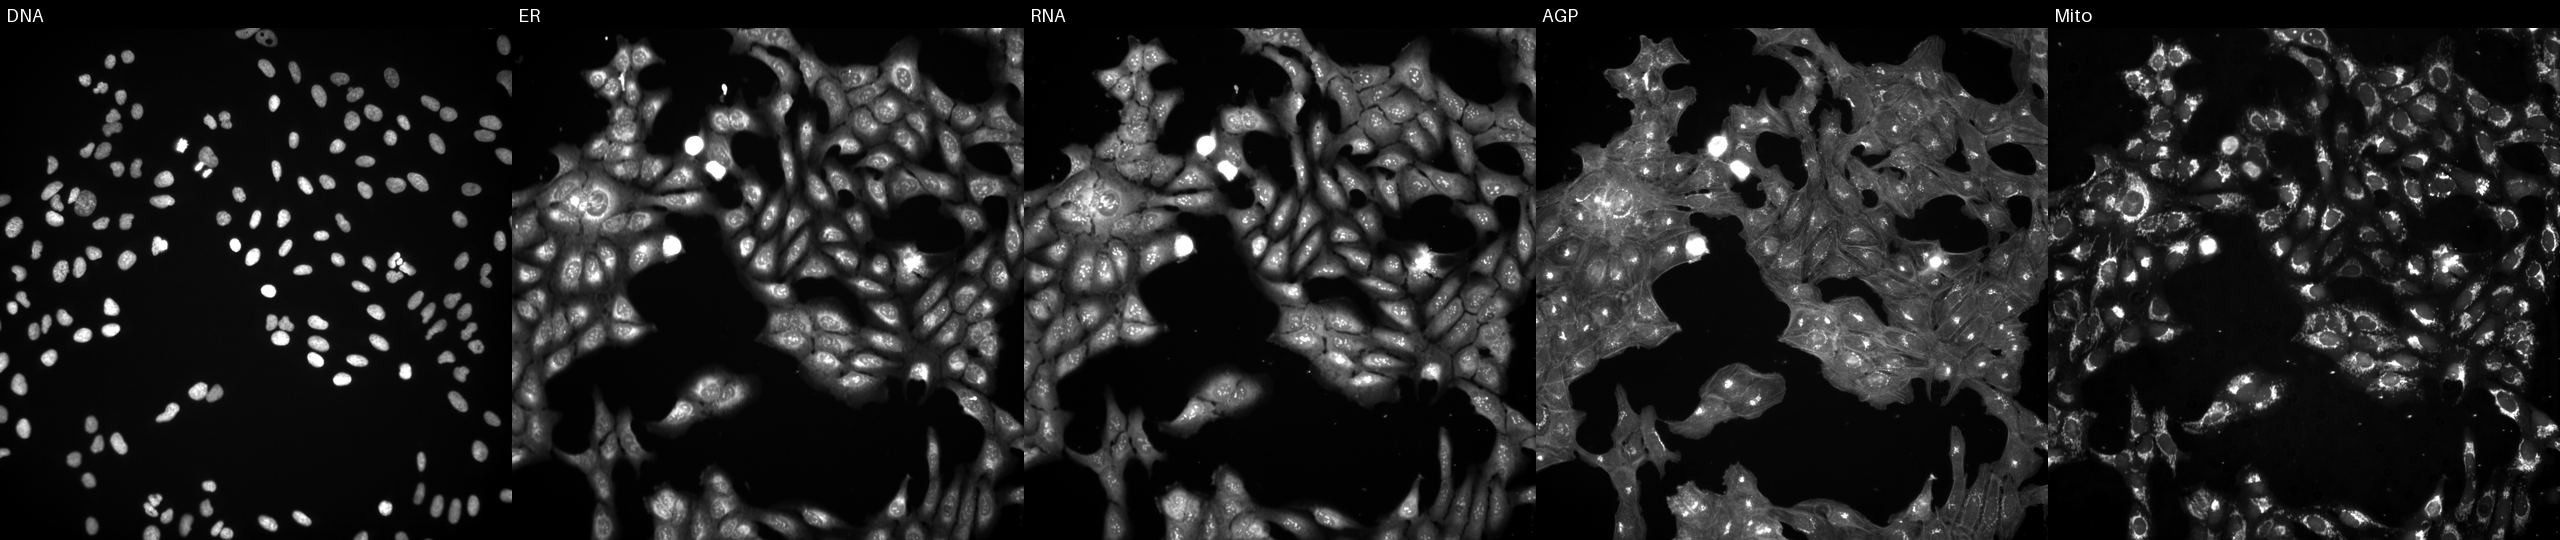
Channels (left→right): DNA (nuclei); ER (endoplasmic reticulum); RNA (nucleoli and cytoplasmic RNA); AGP (actin cytoskeleton, Golgi, and plasma membrane); Mito (mitochondria). U2OS osteosarcoma cells exposed to a small-molecule compound (InChIKey CDIXQOOELZYAPI-UHFFFAOYSA-N). Cell Painting assay, JUMP-CP dataset. Source 3, plate BR5867a3, well K21.